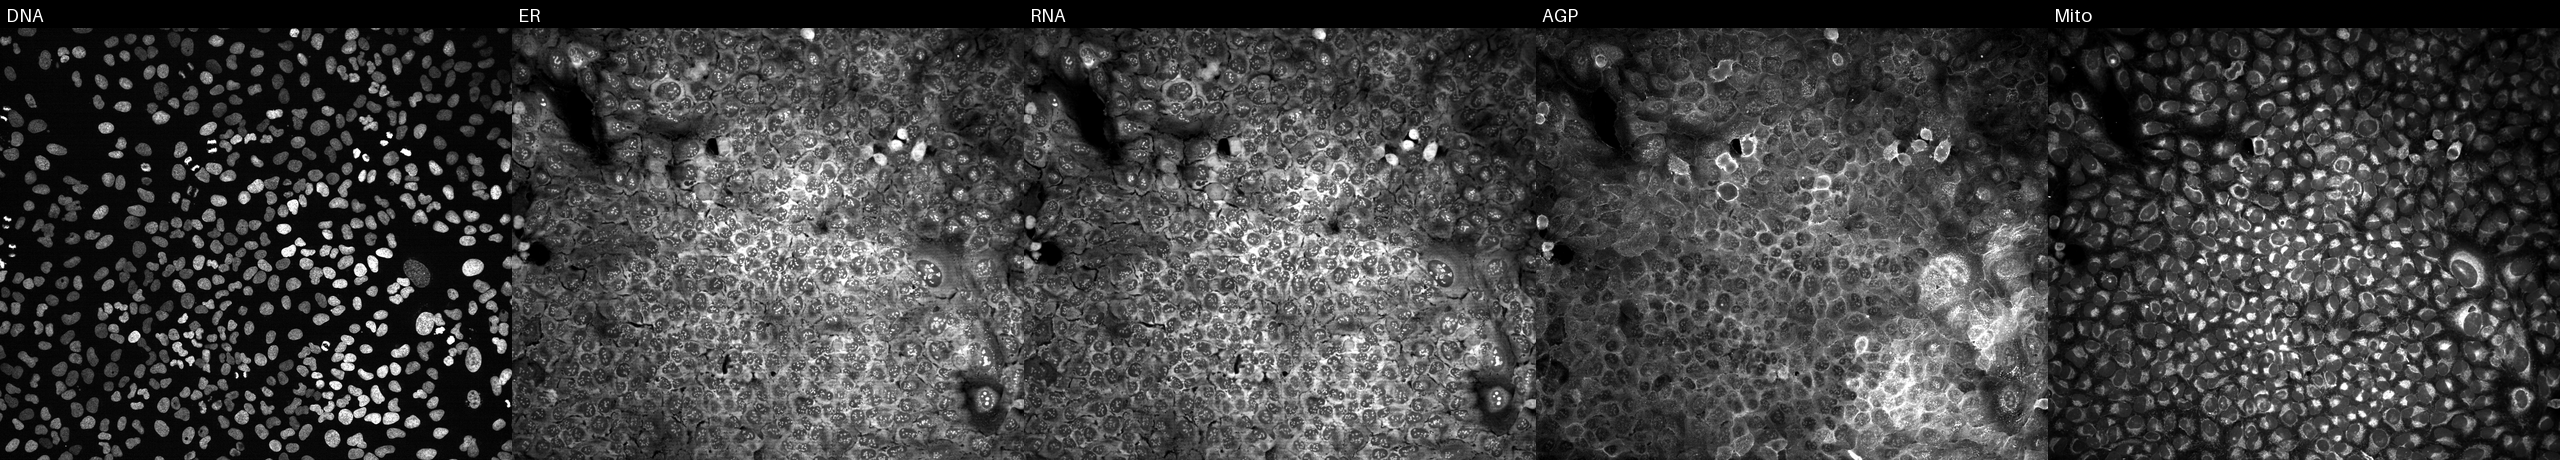
High-content fluorescence microscopy (Cell Painting). Cell line: U2OS. Perturbation: with no CRISPR guide (negative control). The five panels, left to right, show DNA, ER, RNA, AGP, and Mito.